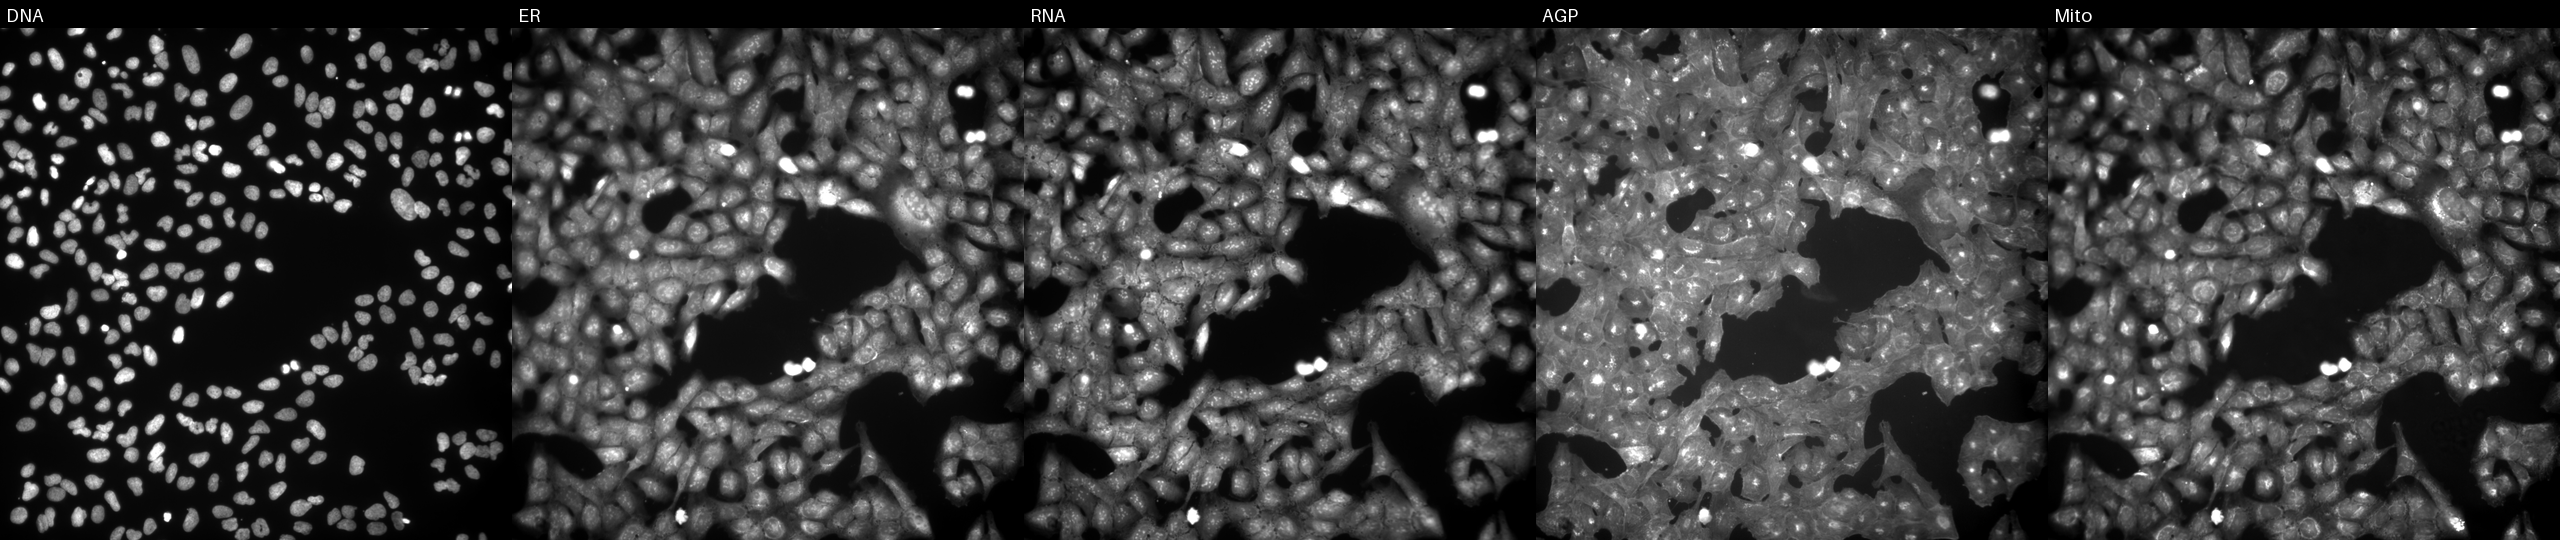
U2OS cells, Cell Painting assay, treated with NVS-PAK1-1 (positive-control compound) (JUMP id JCP2022_064022). Channels (left→right): Hoechst 33342, concanavalin A, SYTO 14, phalloidin and WGA, MitoTracker. Each panel is percentile-stretched 16-bit fluorescence. Source 9, plate GR00003381, well N48.